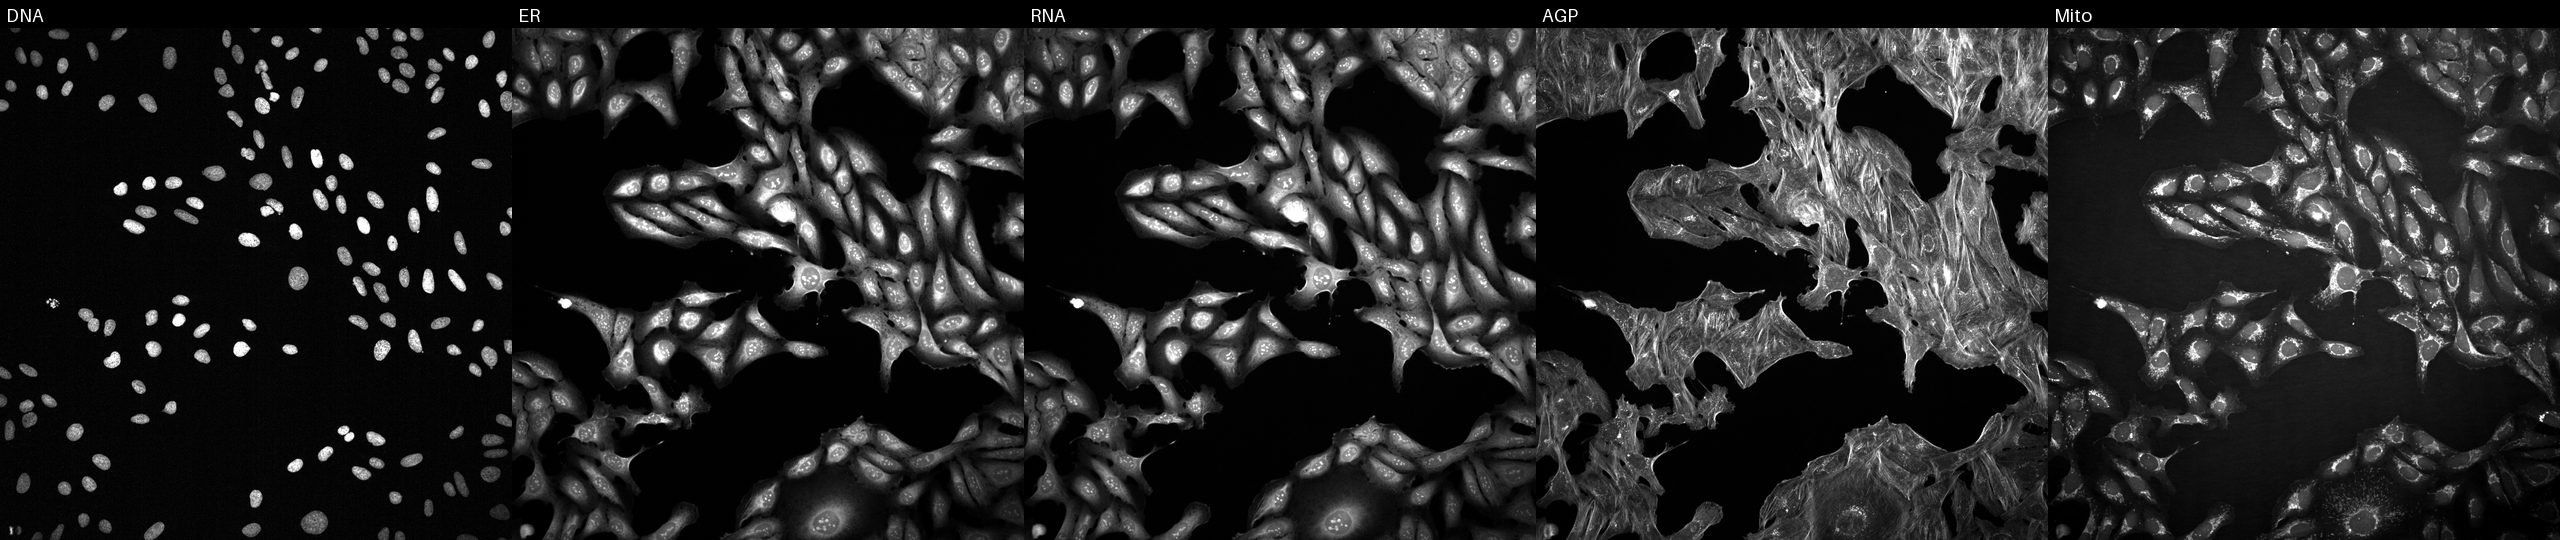
From left to right: Hoechst 33342, concanavalin A, SYTO 14, phalloidin and WGA, MitoTracker. U2OS osteosarcoma cells treated with a small-molecule compound (InChIKey HQQLXERSPFVWEW-UHFFFAOYSA-N) (JUMP id JCP2022_031935). Cell Painting assay, JUMP-CP dataset. Source 2, plate 1053601763, well I16.